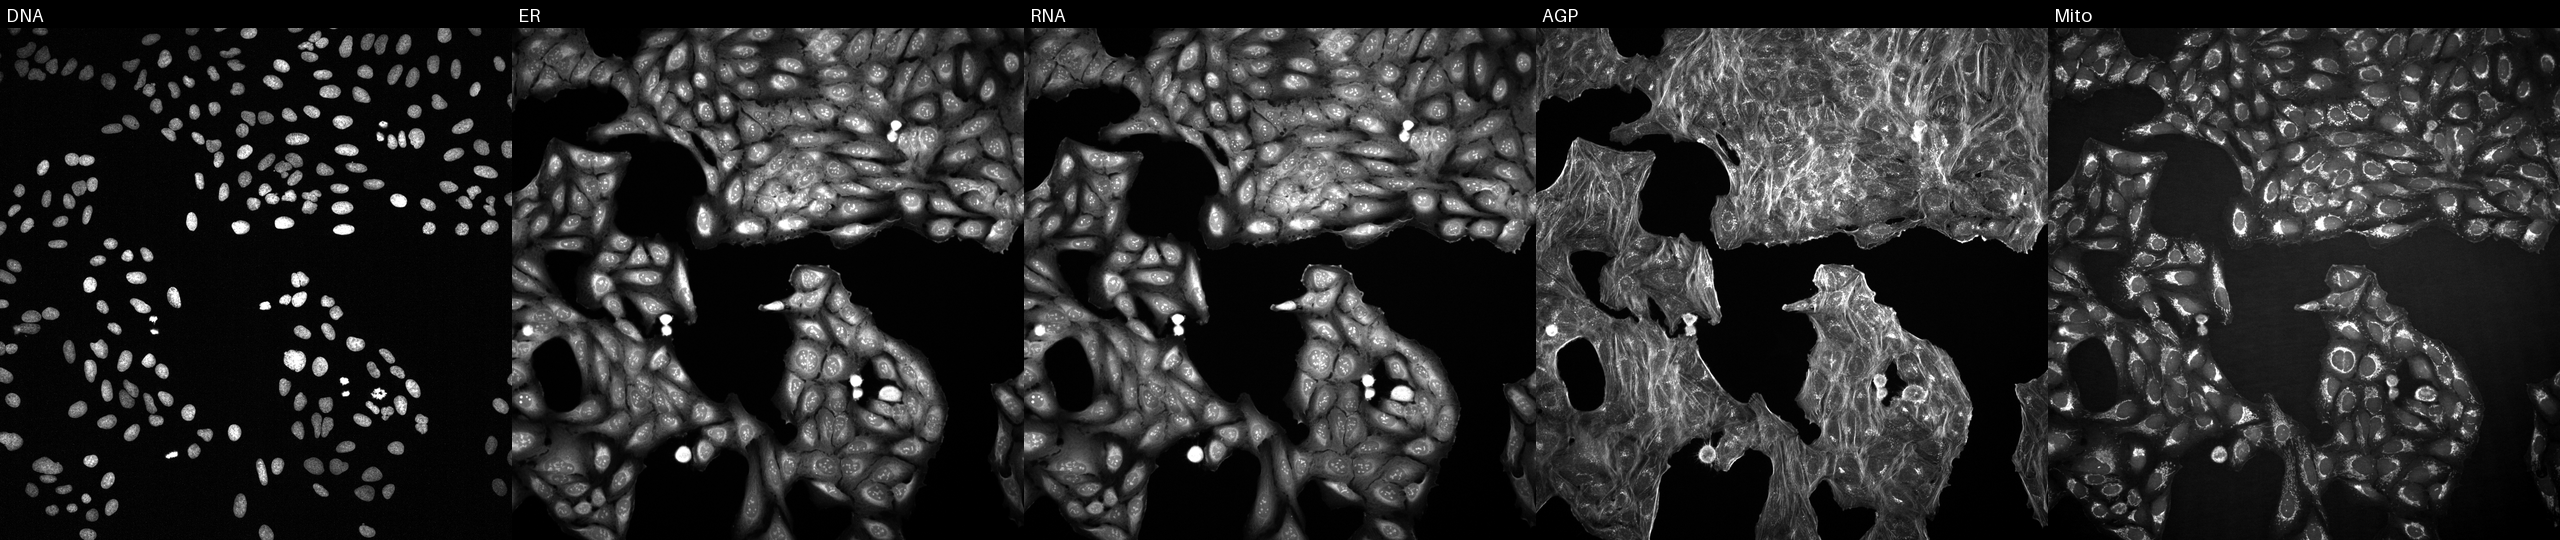
JUMP Cell Painting — COMPOUND plate. U2OS cells perturbed with a small-molecule compound (JUMP id JCP2022_083234). From left to right: DNA, ER, RNA, AGP, and Mito.